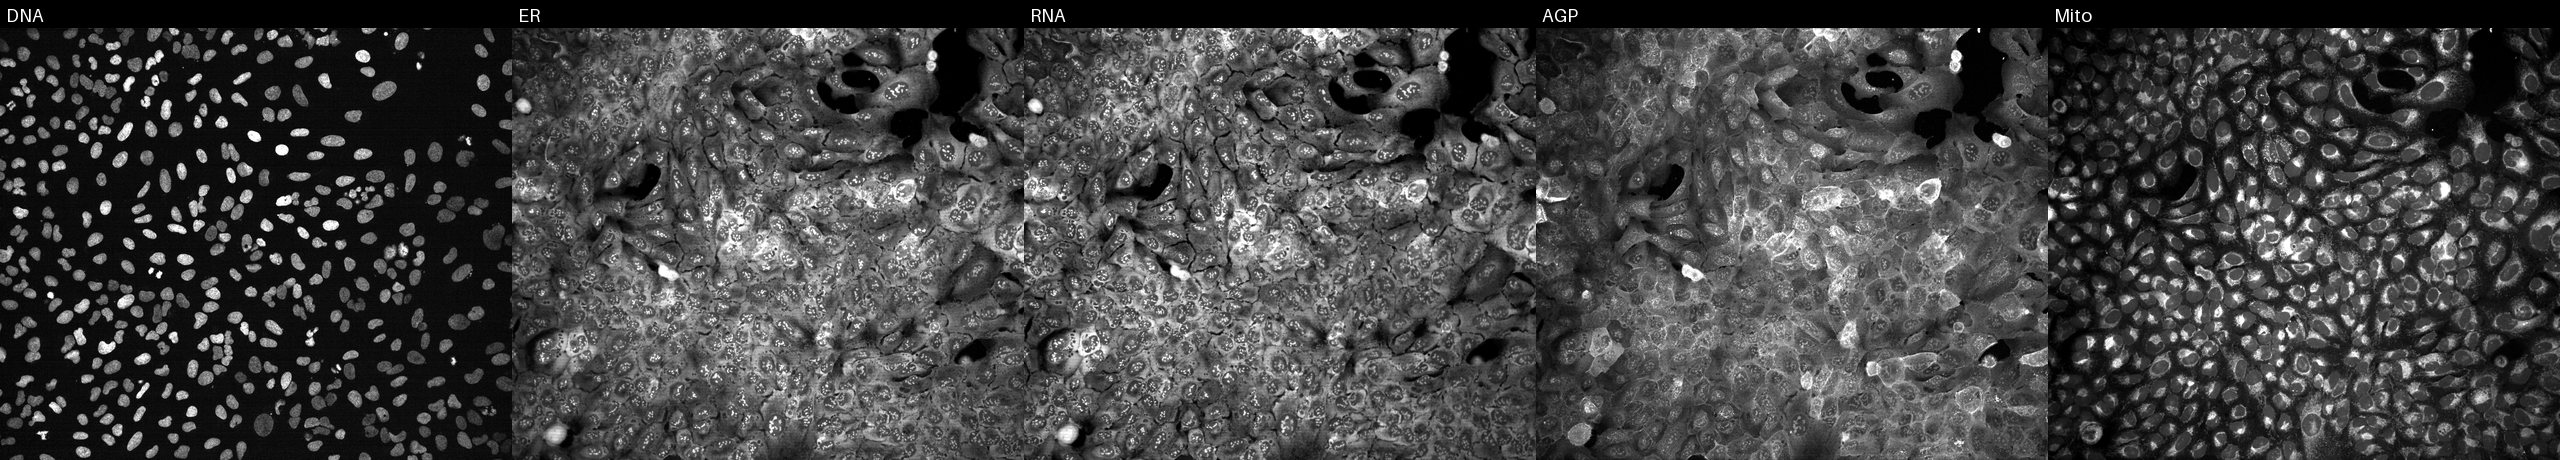
This image strip shows the five Cell Painting channels for a single field of U2OS cells with CSF2 knocked out by CRISPR (JUMP id JCP2022_801526). Channels (left→right): DNA (nuclei); ER (endoplasmic reticulum); RNA (nucleoli and cytoplasmic RNA); AGP (actin cytoskeleton, Golgi, and plasma membrane); Mito (mitochondria).